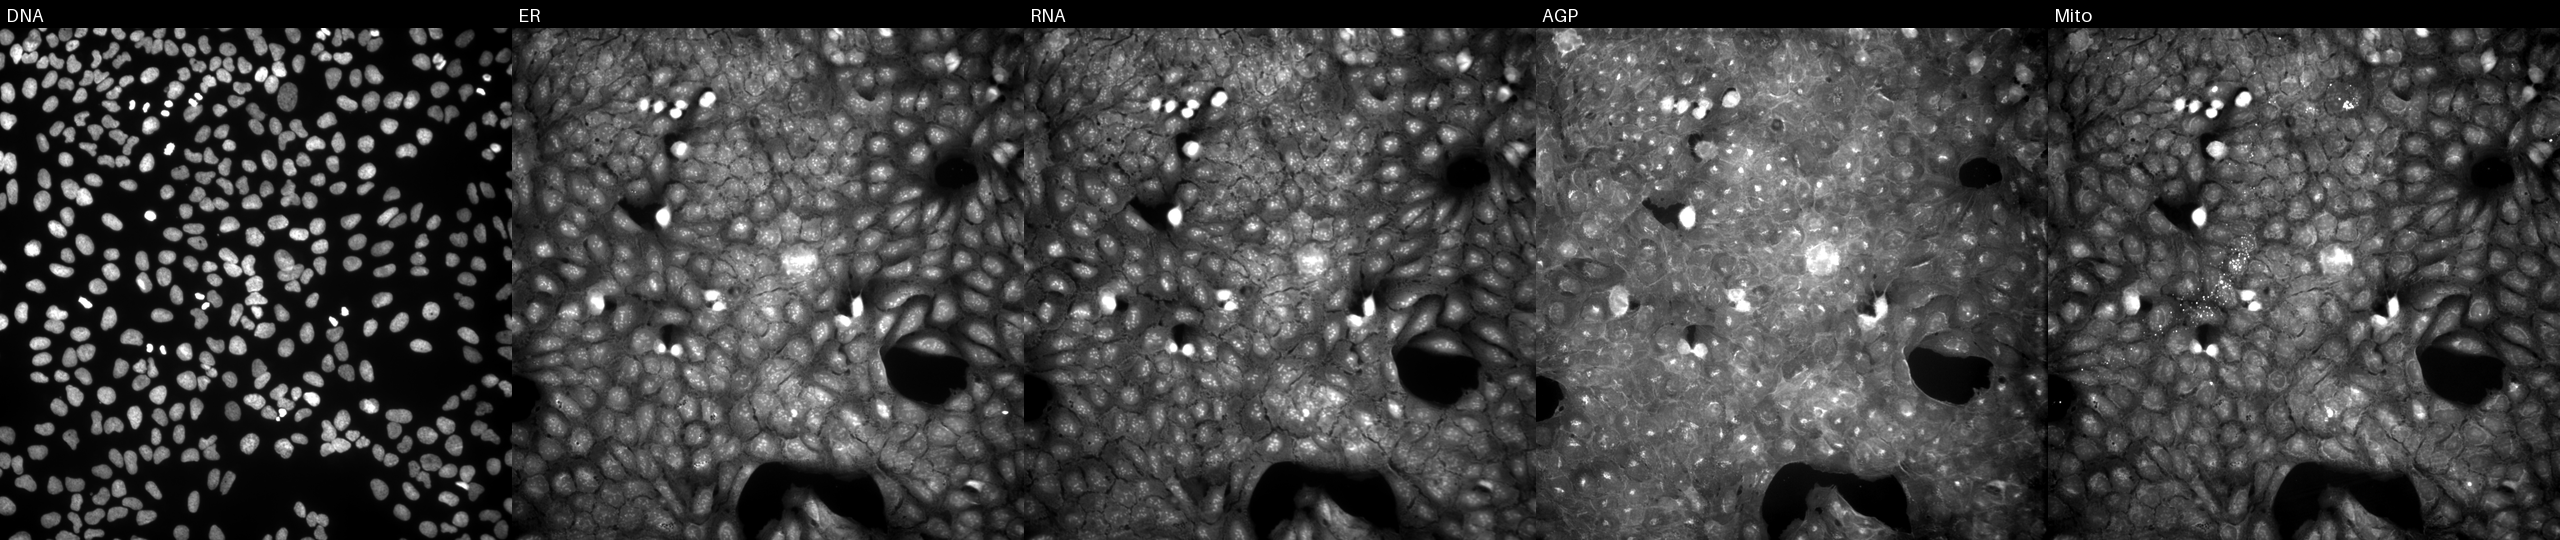
JUMP Cell Painting — COMPOUND plate. U2OS cells exposed to a small-molecule compound (InChIKey UHJRNFKLYYMVAT-UHFFFAOYSA-N) (JUMP id JCP2022_089253). From left to right: Hoechst 33342, concanavalin A, SYTO 14, phalloidin and WGA, MitoTracker. Source 9, plate GR00003381, well J34.